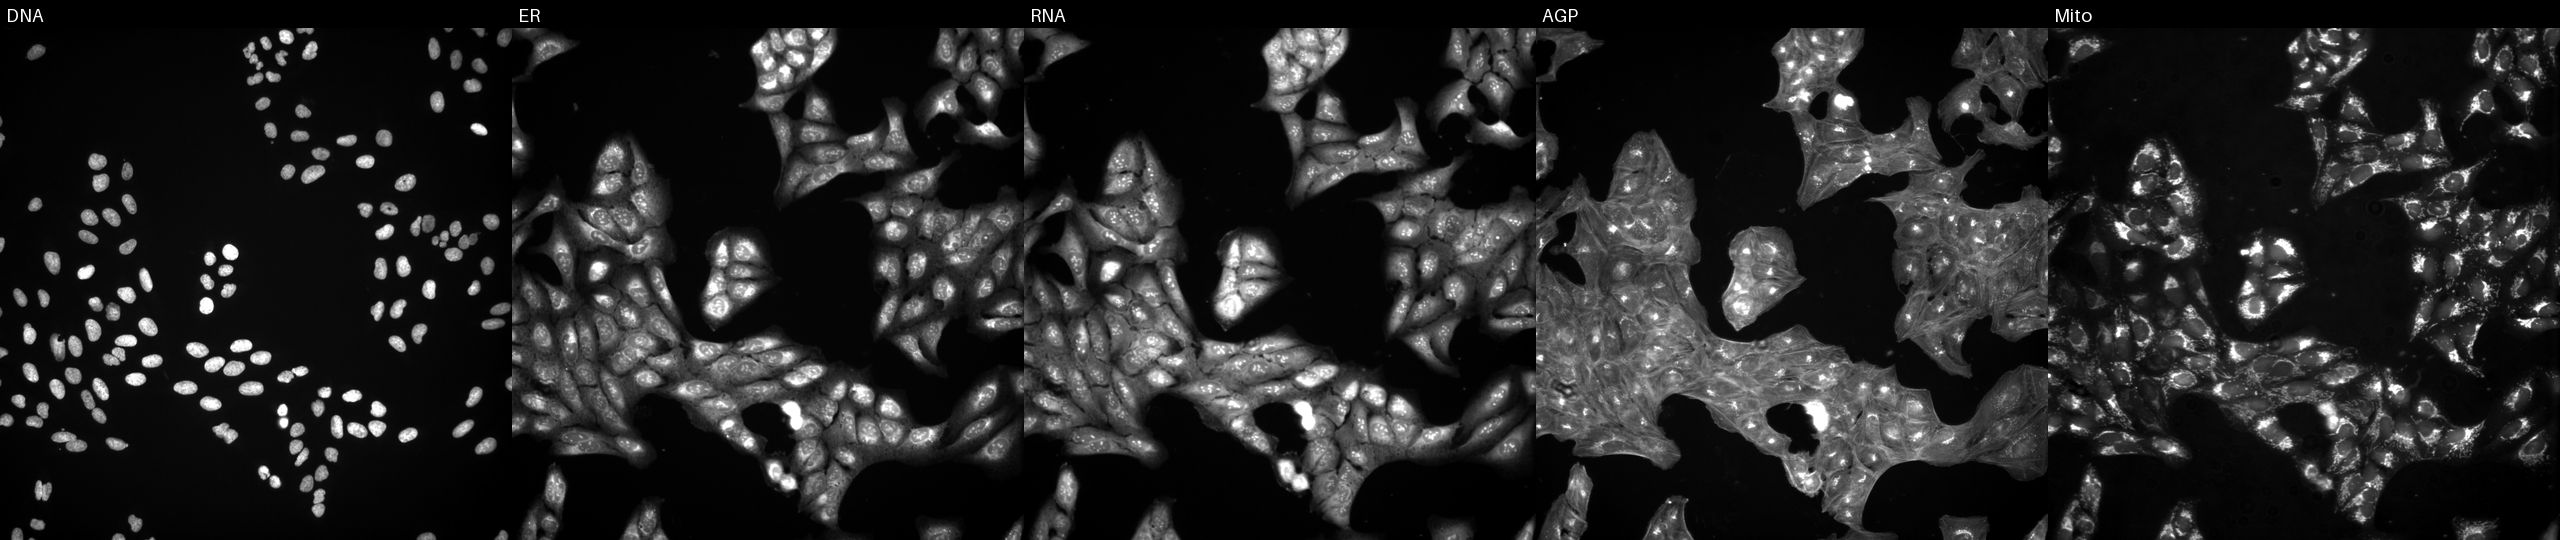
The five panels, left to right, show DNA, ER, RNA, AGP, and Mito. U2OS osteosarcoma cells perturbed with a small-molecule compound. Cell Painting assay, JUMP-CP dataset.